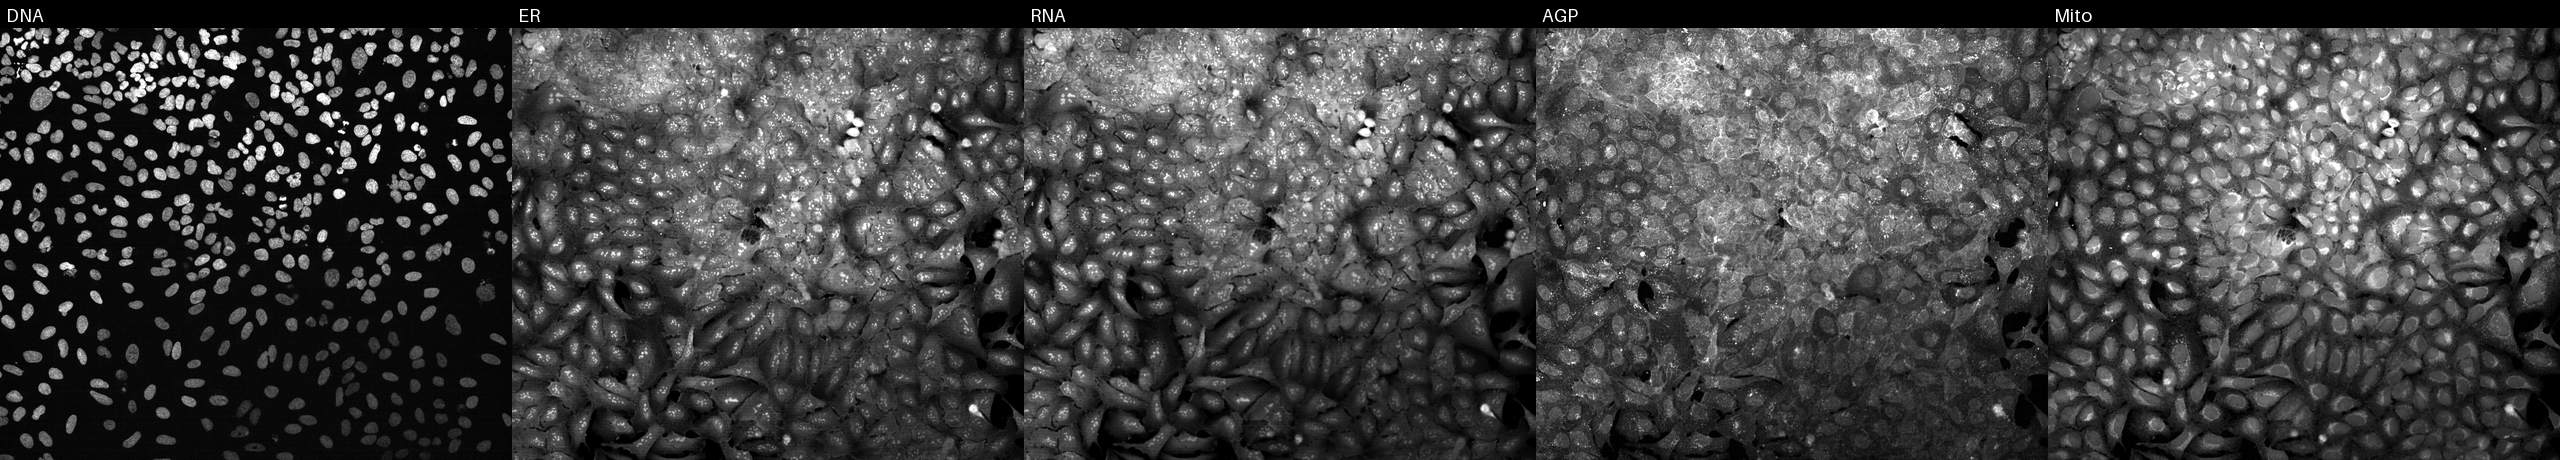
This image strip shows the five Cell Painting channels for a single field of U2OS cells with ARG2 knocked out by CRISPR (JUMP id JCP2022_800561). The five panels, left to right, show Hoechst 33342, concanavalin A, SYTO 14, phalloidin and WGA, MitoTracker.